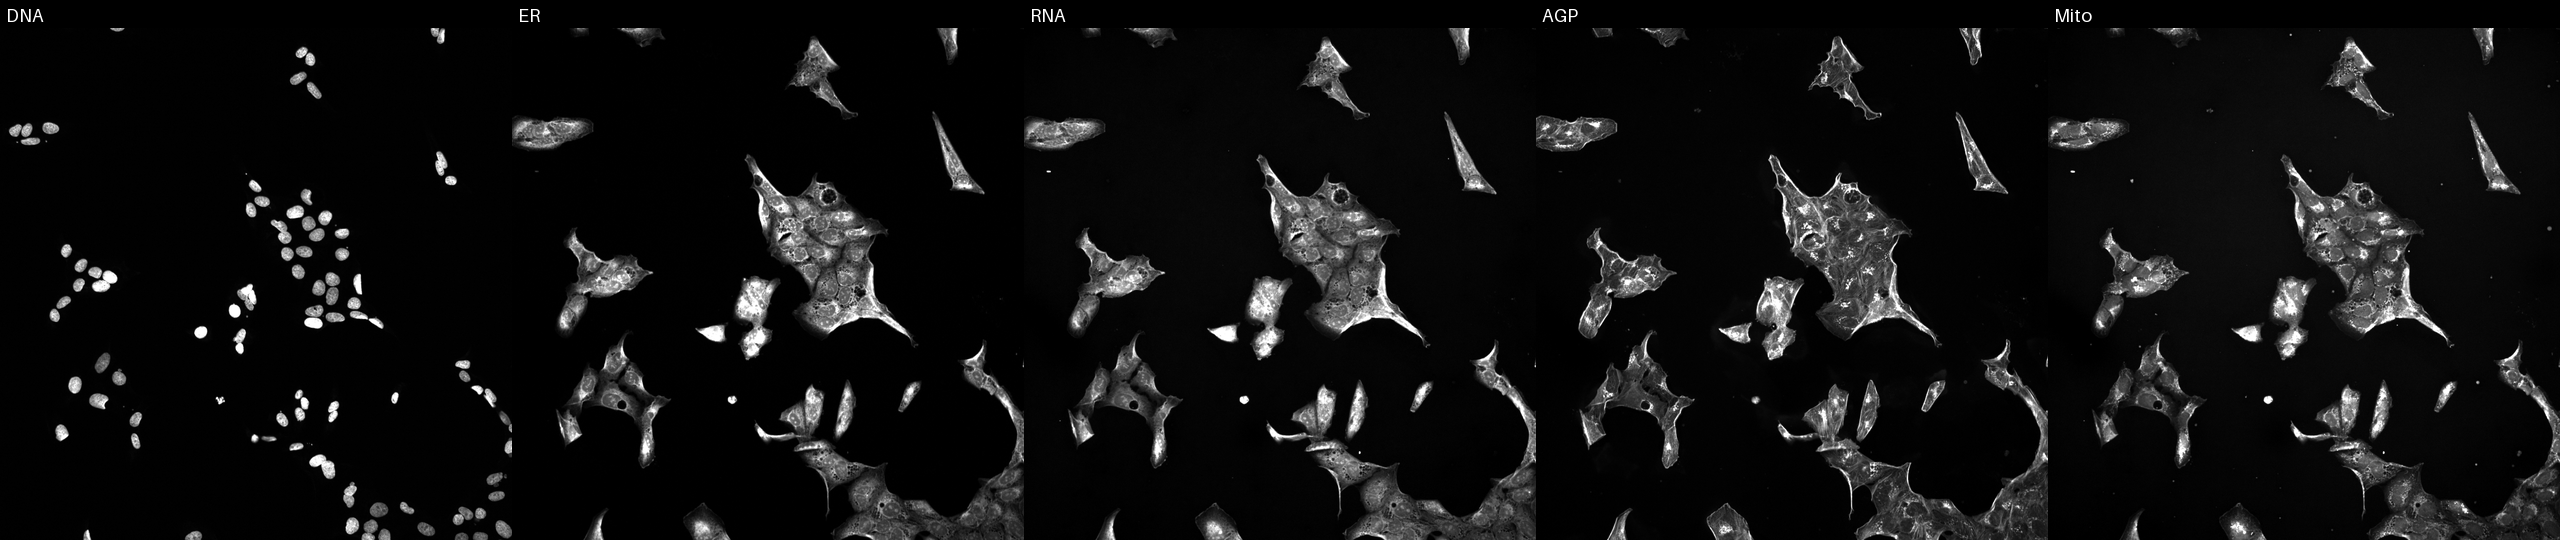
U2OS cells, Cell Painting assay, treated with a small-molecule compound. From left to right: DNA (nuclei); ER (endoplasmic reticulum); RNA (nucleoli and cytoplasmic RNA); AGP (actin cytoskeleton, Golgi, and plasma membrane); Mito (mitochondria). Each panel is percentile-stretched 16-bit fluorescence.